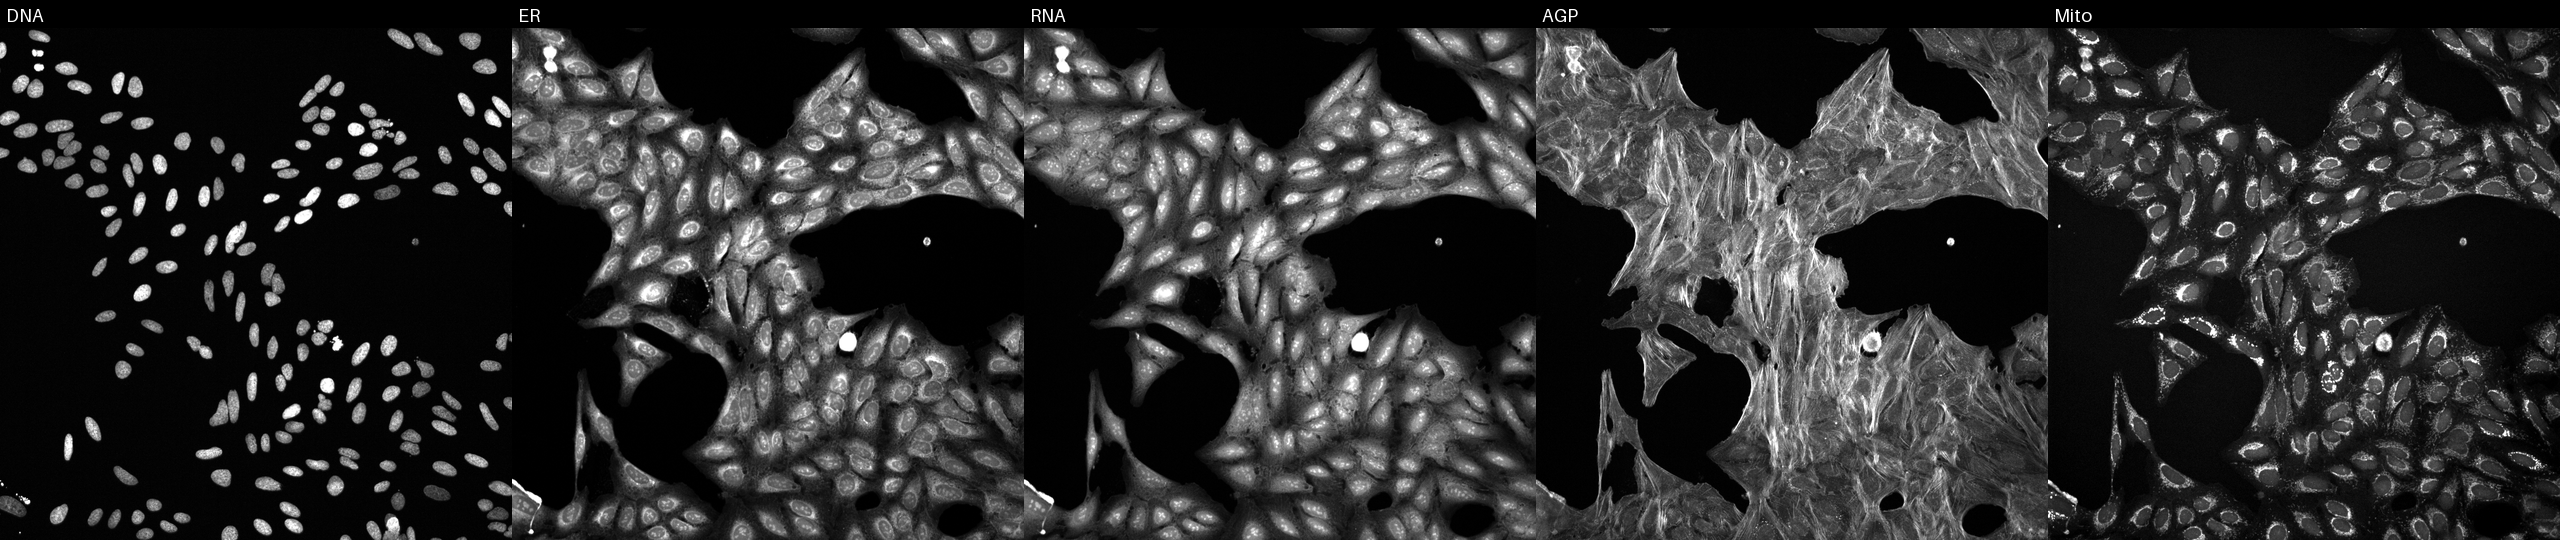
High-content fluorescence microscopy (Cell Painting). Cell line: U2OS. Perturbation: exposed to a small-molecule compound (InChIKey DHMTURDWPRKSOA-UHFFFAOYSA-N) (JUMP id JCP2022_015955). The five panels, left to right, show Hoechst 33342, concanavalin A, SYTO 14, phalloidin and WGA, MitoTracker. Source 6, plate 110000293081, well J03.